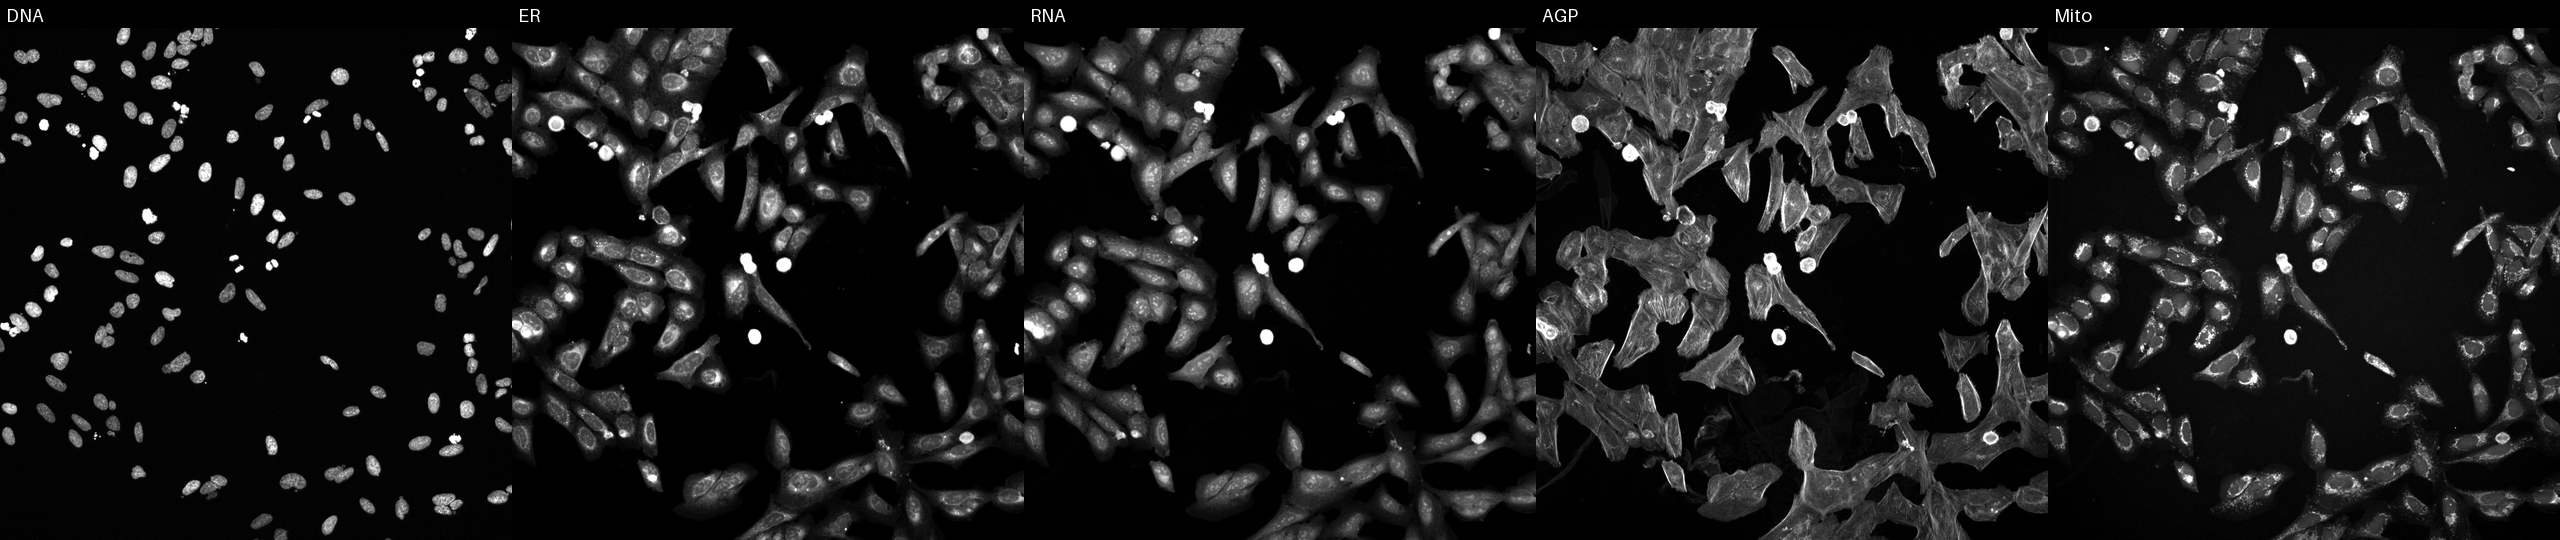
This image strip shows the five Cell Painting channels for a single field of U2OS cells perturbed with a small-molecule compound (InChIKey AQNUQPAJWIGDOJ-UHFFFAOYSA-N) [SMILES: CCOc1cn(-c2ccc(F)cc2)nc1C(=O)Nc1ccccc1SC] (JUMP id JCP2022_003160). The five panels, left to right, show Hoechst 33342, concanavalin A, SYTO 14, phalloidin and WGA, MitoTracker.